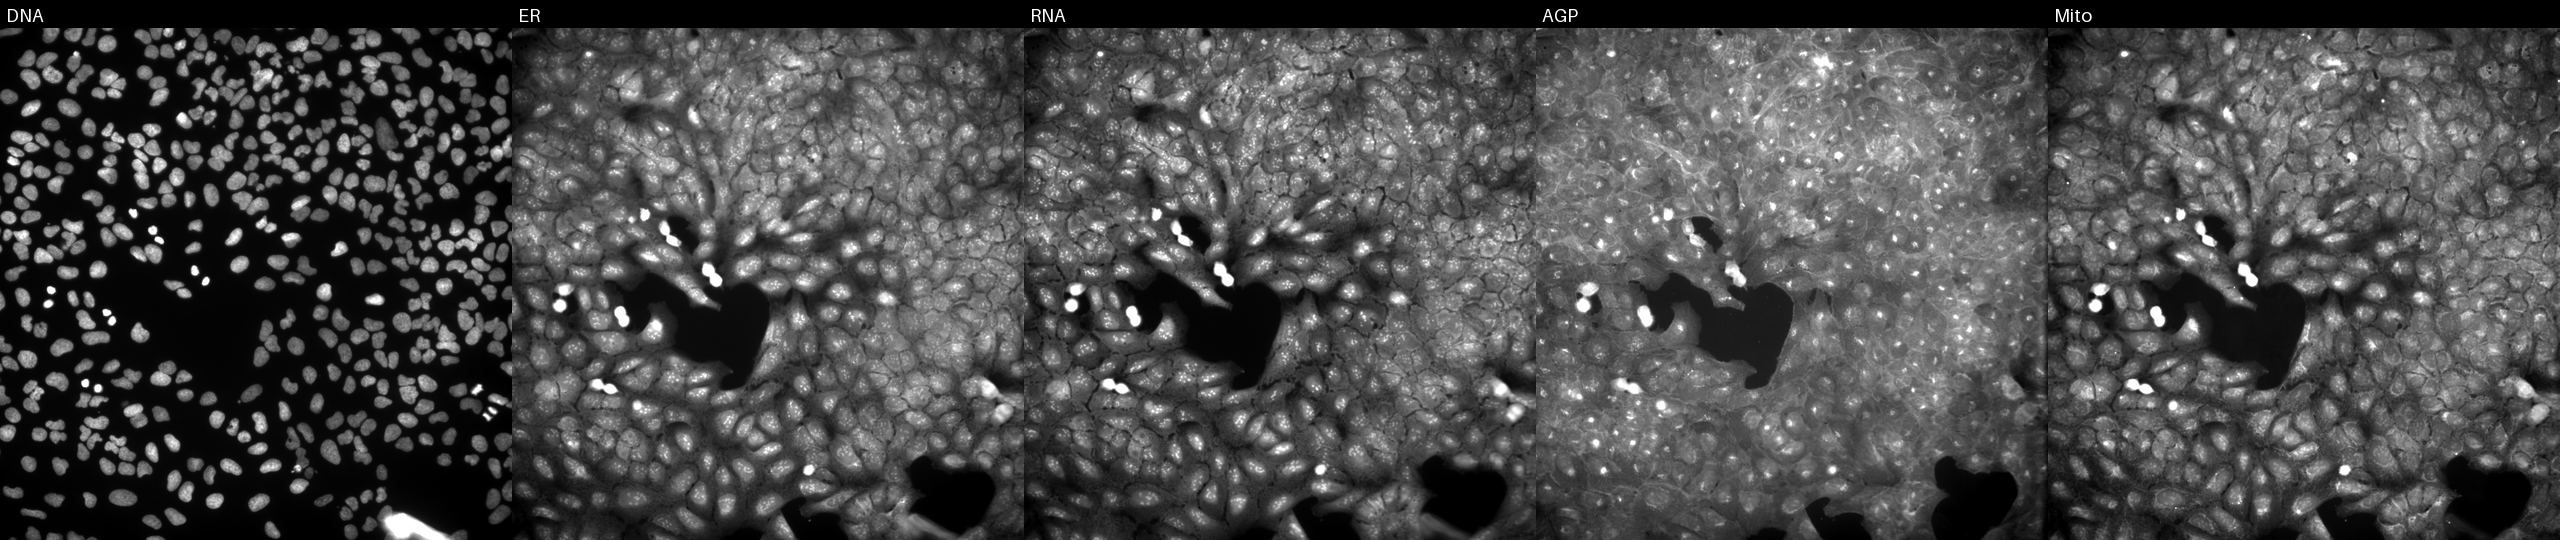
JUMP Cell Painting — COMPOUND plate. U2OS cells treated with a small-molecule compound (InChIKey RALBTYUFRQPFPB-UHFFFAOYSA-N). Channels (left→right): DNA, ER, RNA, AGP, and Mito.